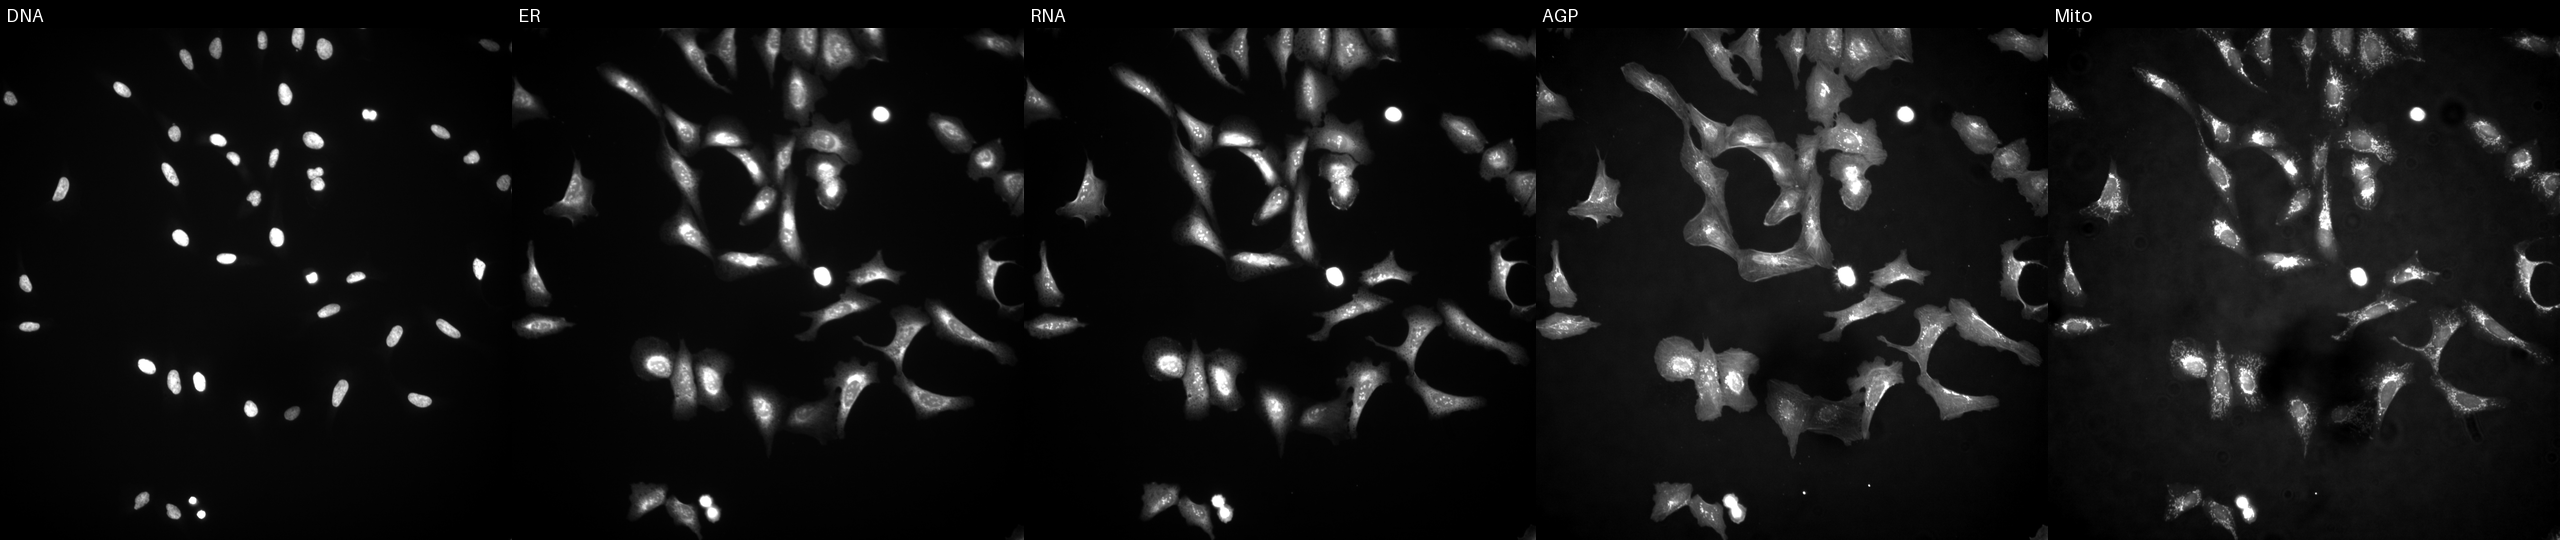
High-content fluorescence microscopy (Cell Painting). Cell line: U2OS. Perturbation: expressing HcRed (ORF negative control). Channels (left→right): Hoechst 33342, concanavalin A, SYTO 14, phalloidin and WGA, MitoTracker.